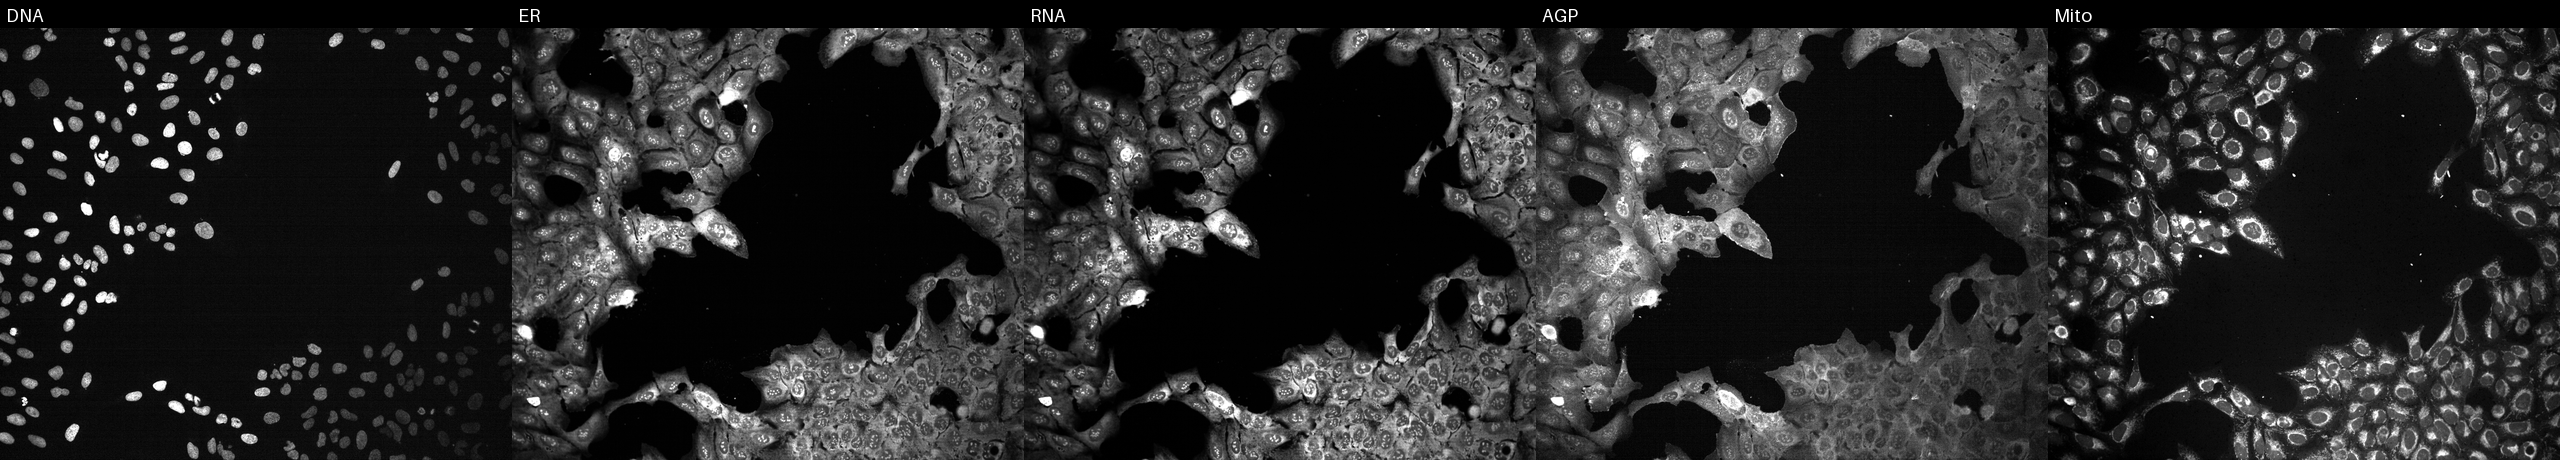
This image strip shows the five Cell Painting channels for a single field of U2OS cells following CRISPR knockout of ATP10D. The five panels, left to right, show DNA, ER, RNA, AGP, and Mito.